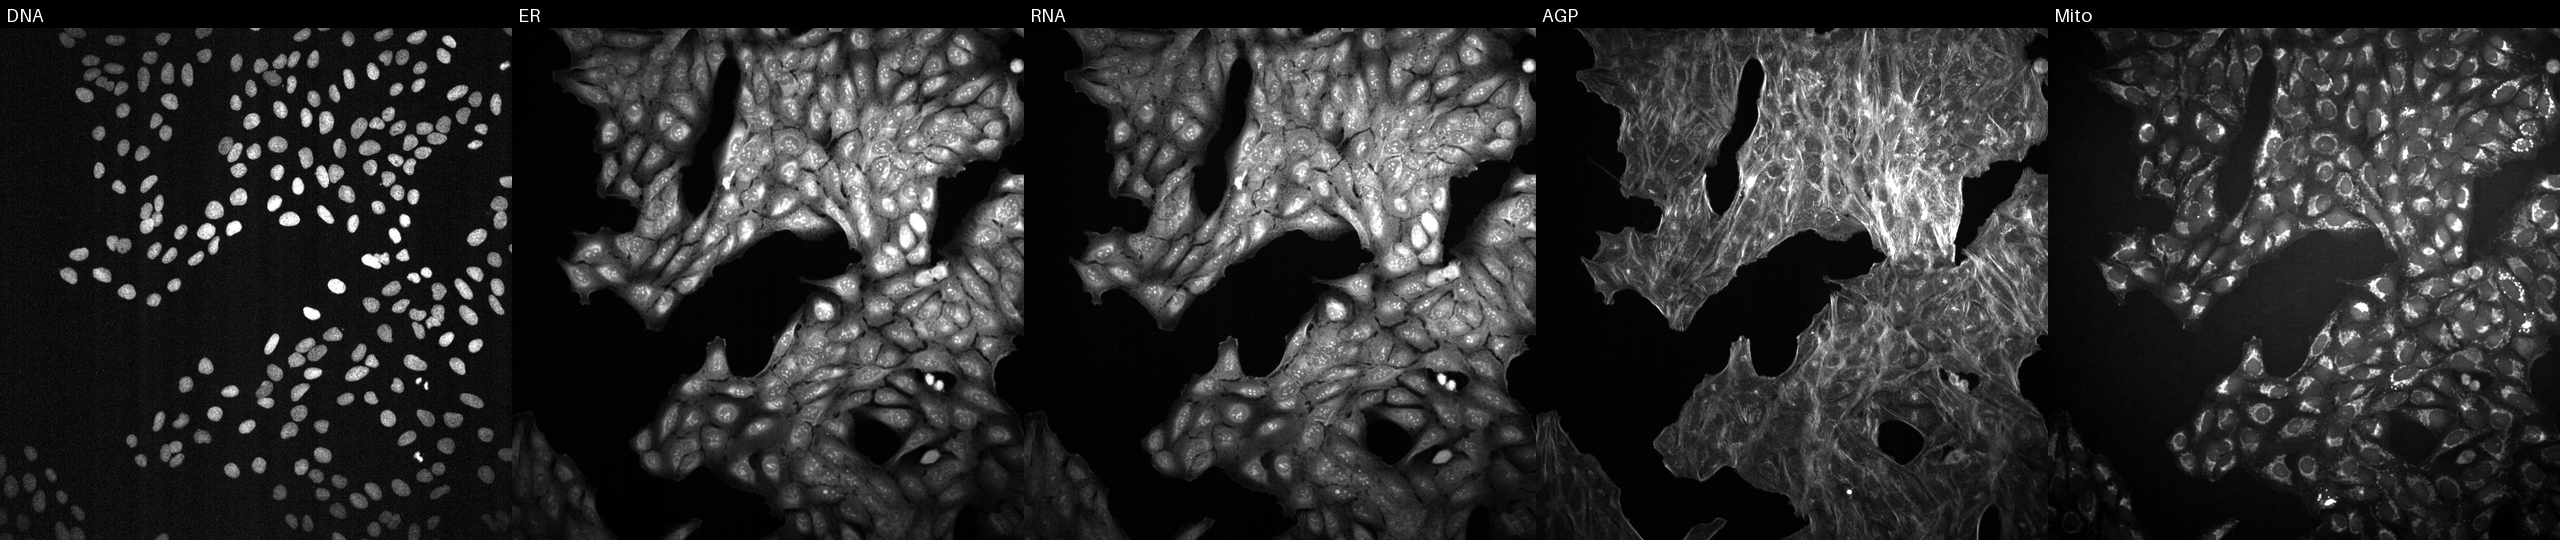
Five-channel Cell Painting image of U2OS cells treated with a small-molecule compound (JUMP id JCP2022_018074). Channels (left→right): Hoechst 33342, concanavalin A, SYTO 14, phalloidin and WGA, MitoTracker.